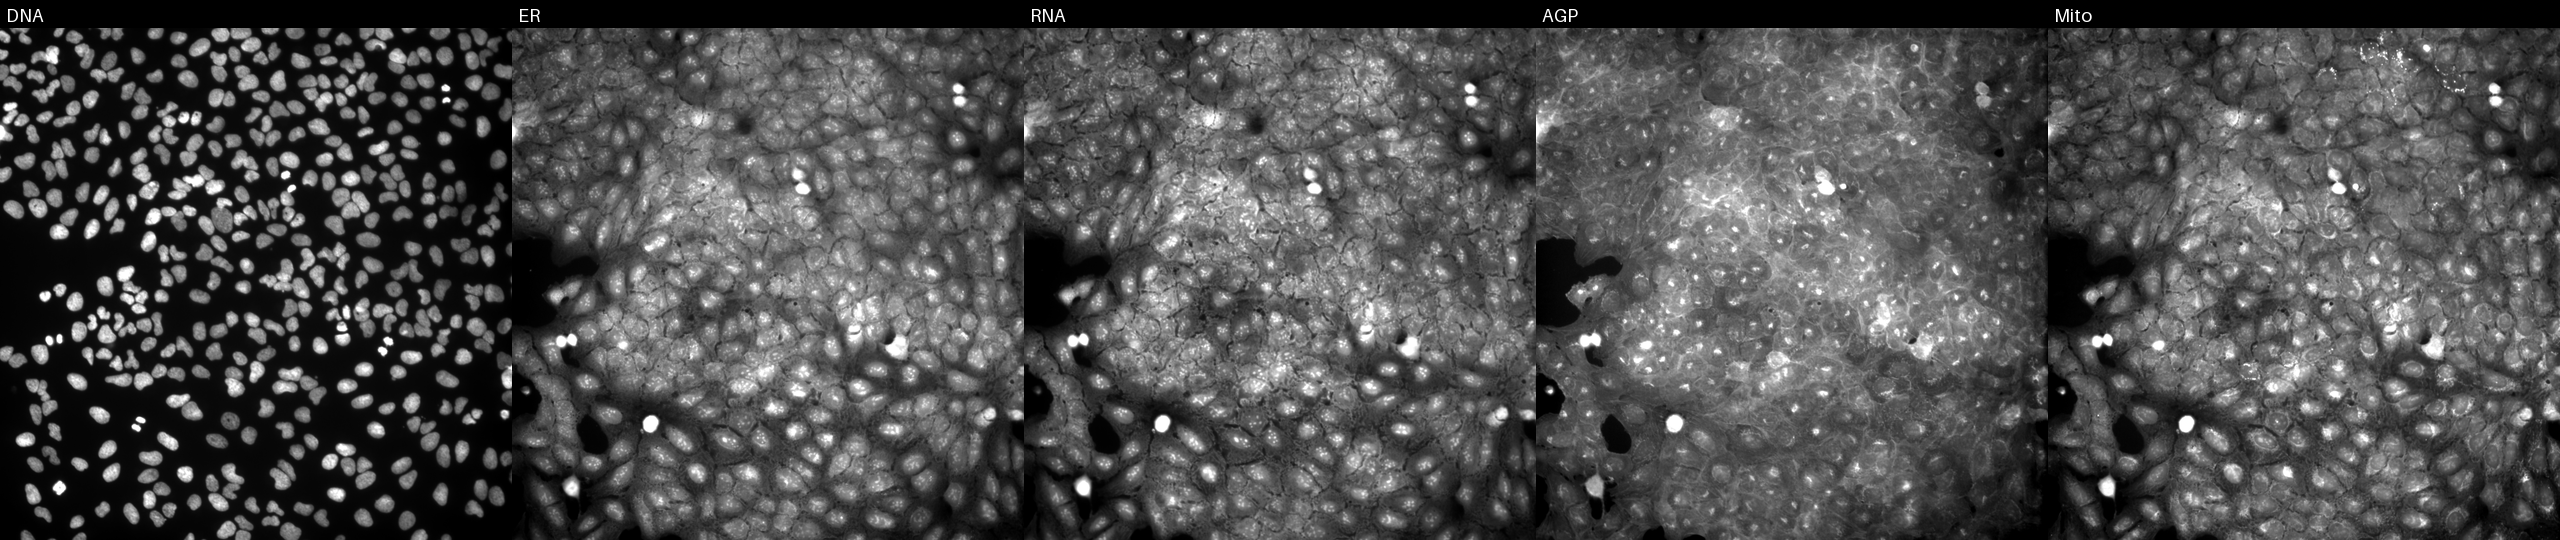
High-content fluorescence microscopy (Cell Painting). Cell line: U2OS. Perturbation: exposed to a small-molecule compound. Channels (left→right): DNA (nuclei); ER (endoplasmic reticulum); RNA (nucleoli and cytoplasmic RNA); AGP (actin cytoskeleton, Golgi, and plasma membrane); Mito (mitochondria).